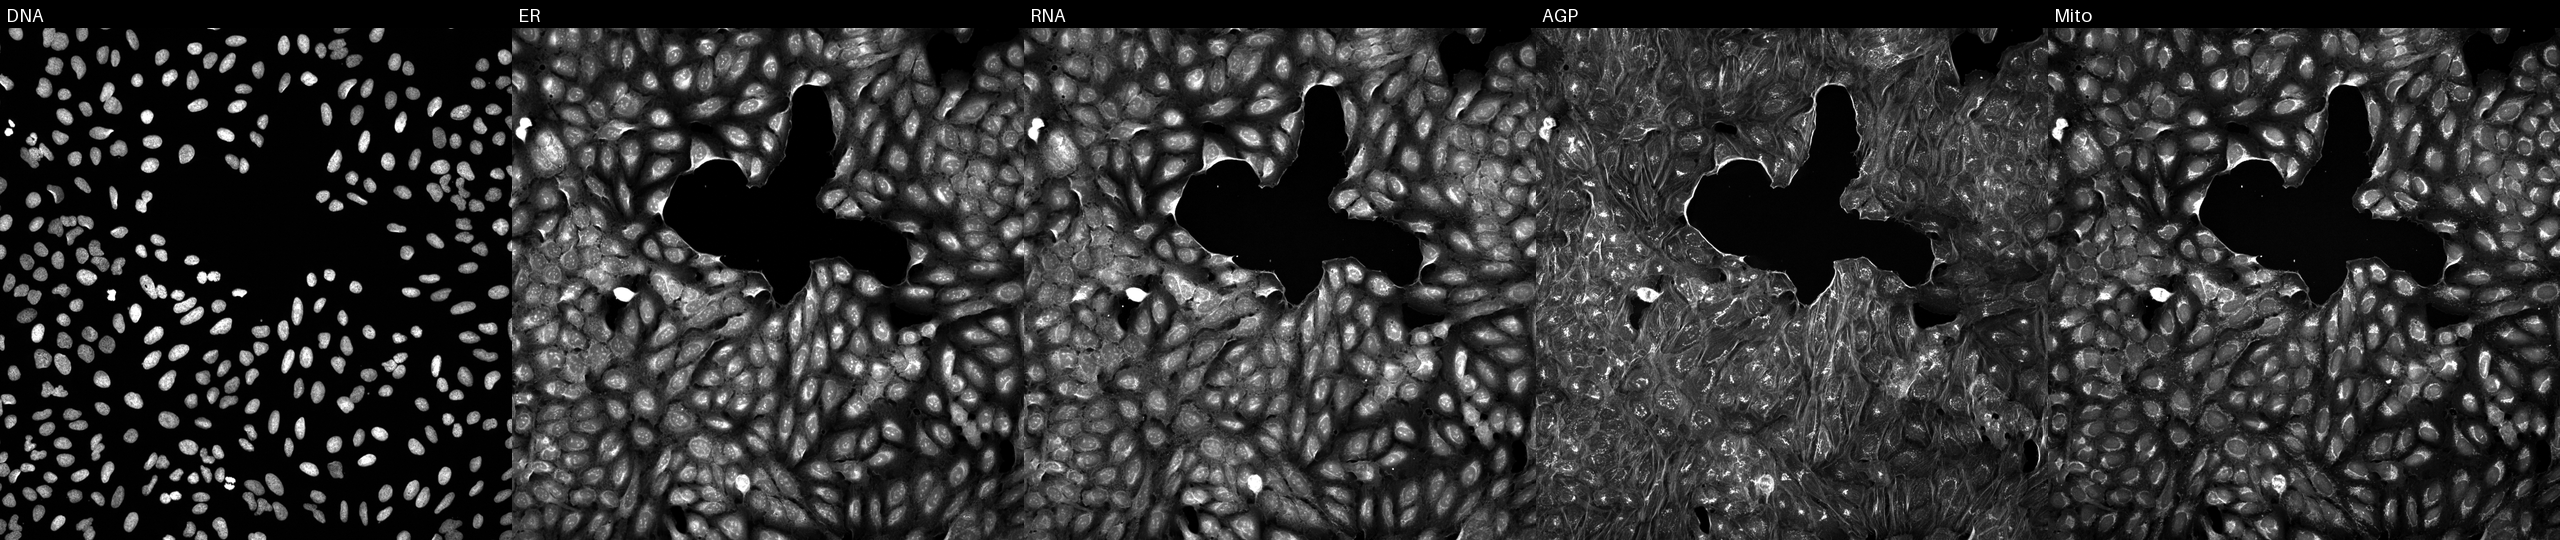
From left to right: DNA, ER, RNA, AGP, and Mito. U2OS osteosarcoma cells exposed to a small-molecule compound (InChIKey ZKMBPRIPNQAPJV-UHFFFAOYSA-N) (JUMP id JCP2022_113906). Cell Painting assay, JUMP-CP dataset.